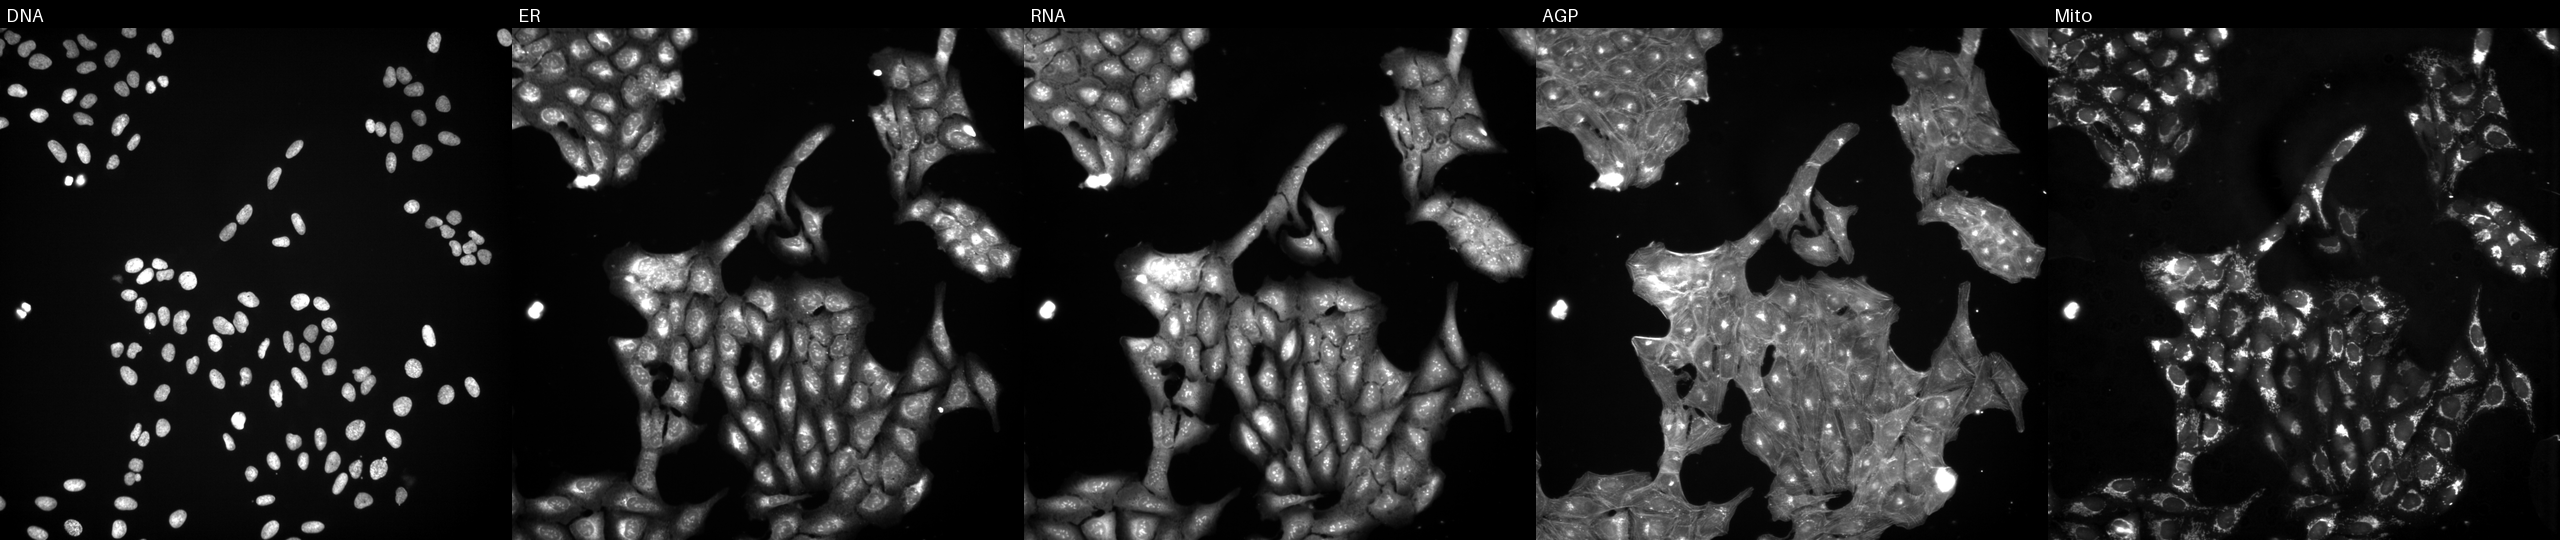
High-content fluorescence microscopy (Cell Painting). Cell line: U2OS. Perturbation: exposed to DMSO alone as a negative control. Panels show, left to right, DNA, ER, RNA, AGP, and Mito. Source 3, plate JCPQC053, well G19.